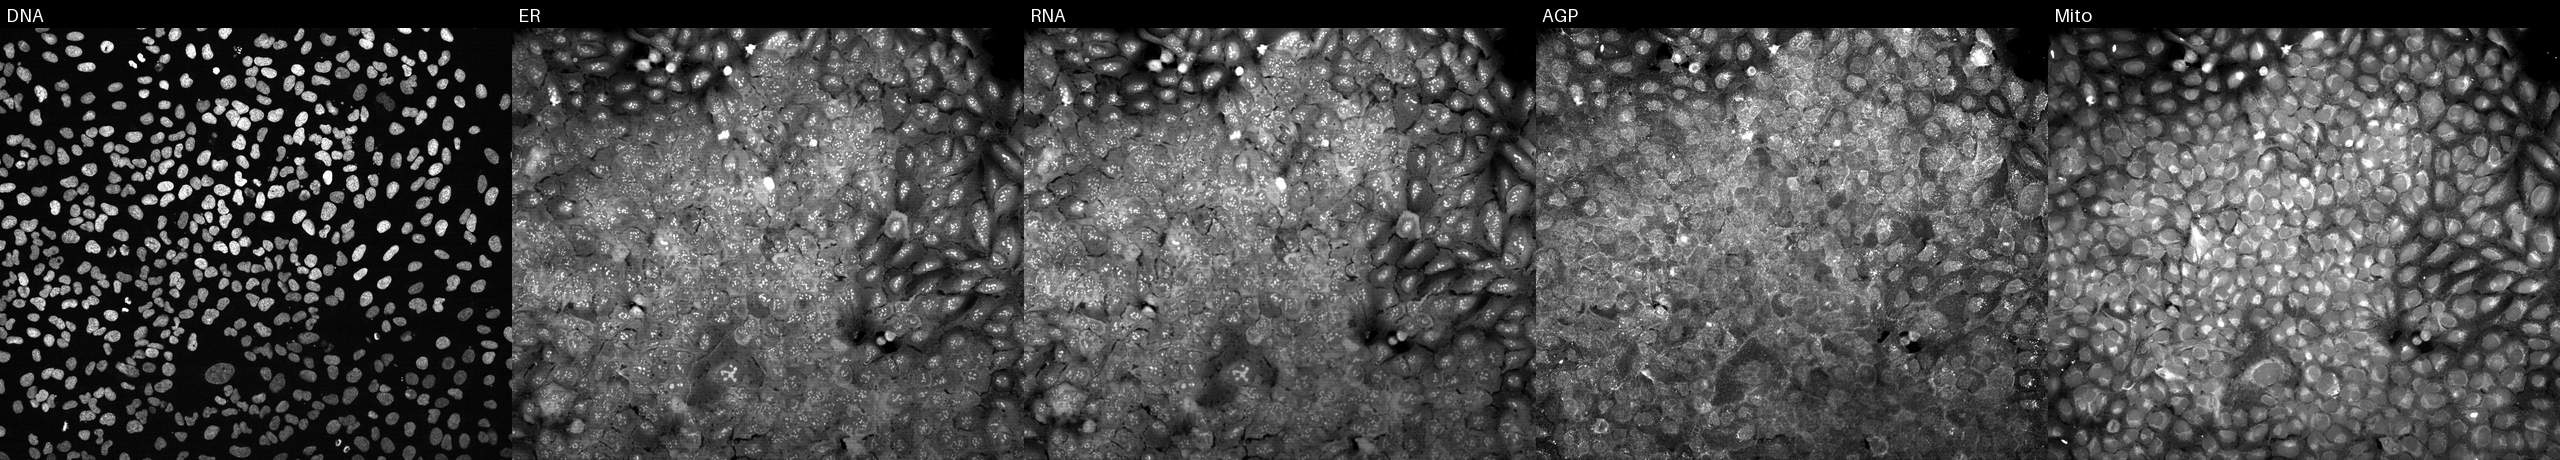
Five-channel Cell Painting image of U2OS cells following CRISPR knockout of ANG. The five panels, left to right, show DNA, ER, RNA, AGP, and Mito.